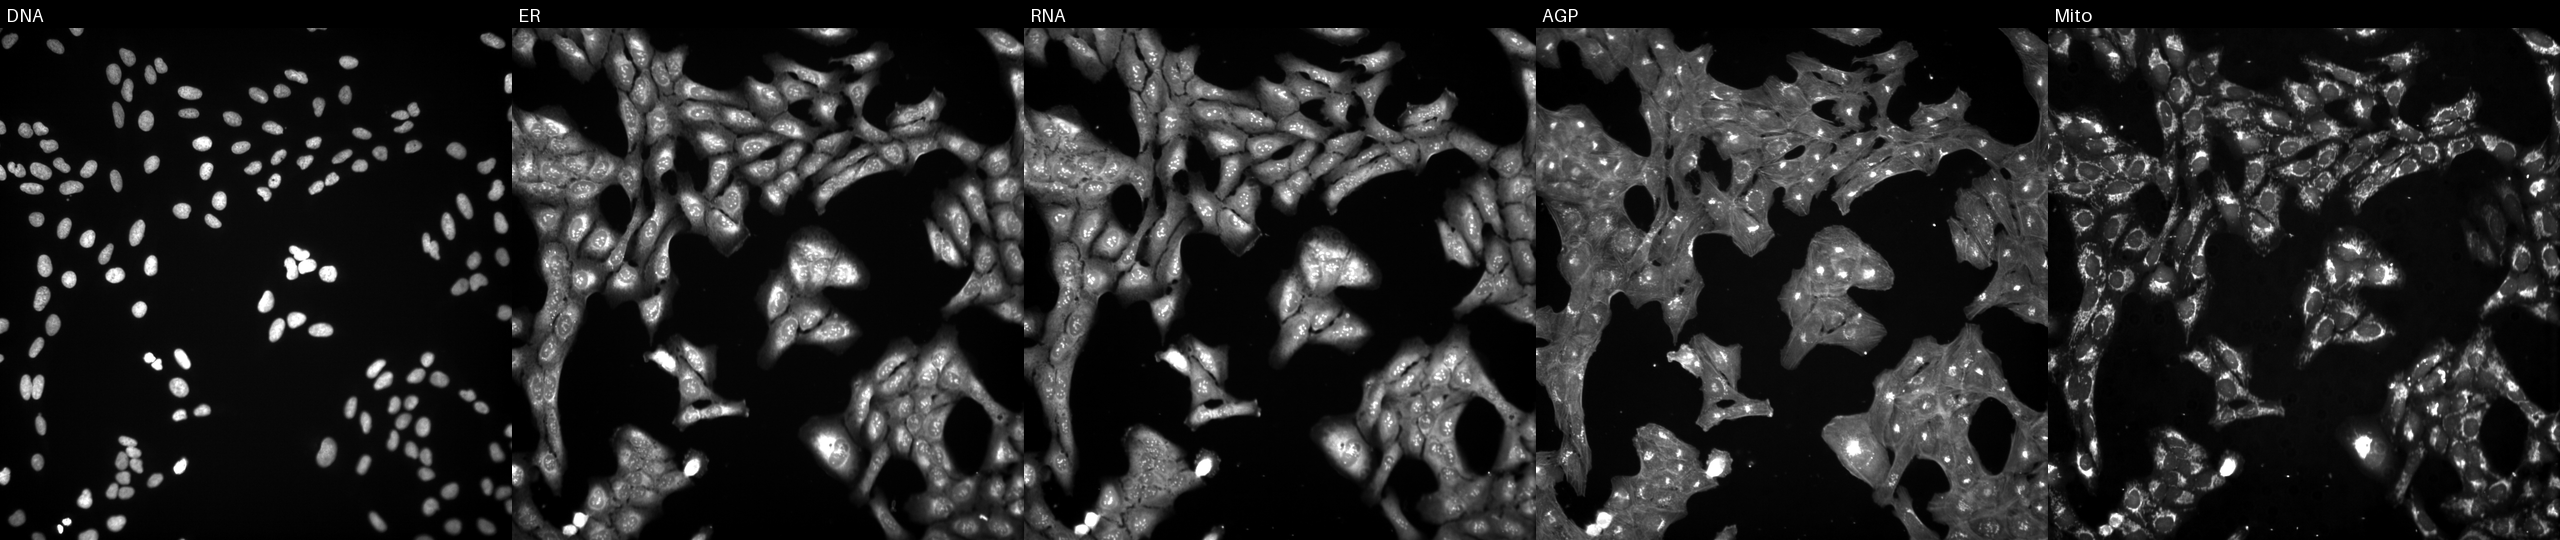
This image strip shows the five Cell Painting channels for a single field of U2OS cells perturbed with a small-molecule compound (InChIKey RATZLMXRALDSJW-UHFFFAOYSA-N). Channels (left→right): Hoechst 33342, concanavalin A, SYTO 14, phalloidin and WGA, MitoTracker. Source 3, plate JCPQC052, well P06.